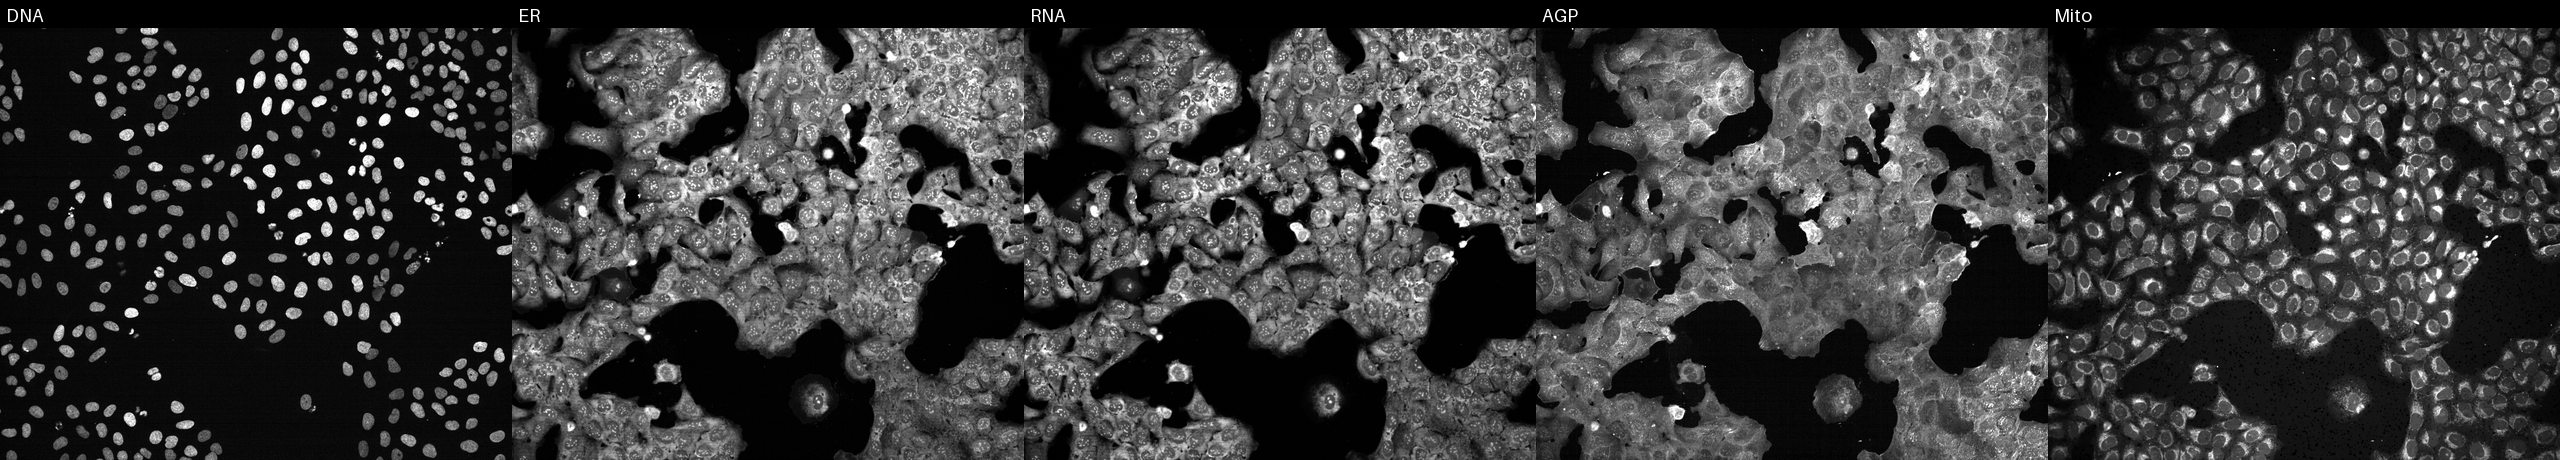
This image strip shows the five Cell Painting channels for a single field of U2OS cells treated with NVS-PAK1-1 (positive-control compound) (JUMP id JCP2022_064022). Channels (left→right): Hoechst 33342, concanavalin A, SYTO 14, phalloidin and WGA, MitoTracker.